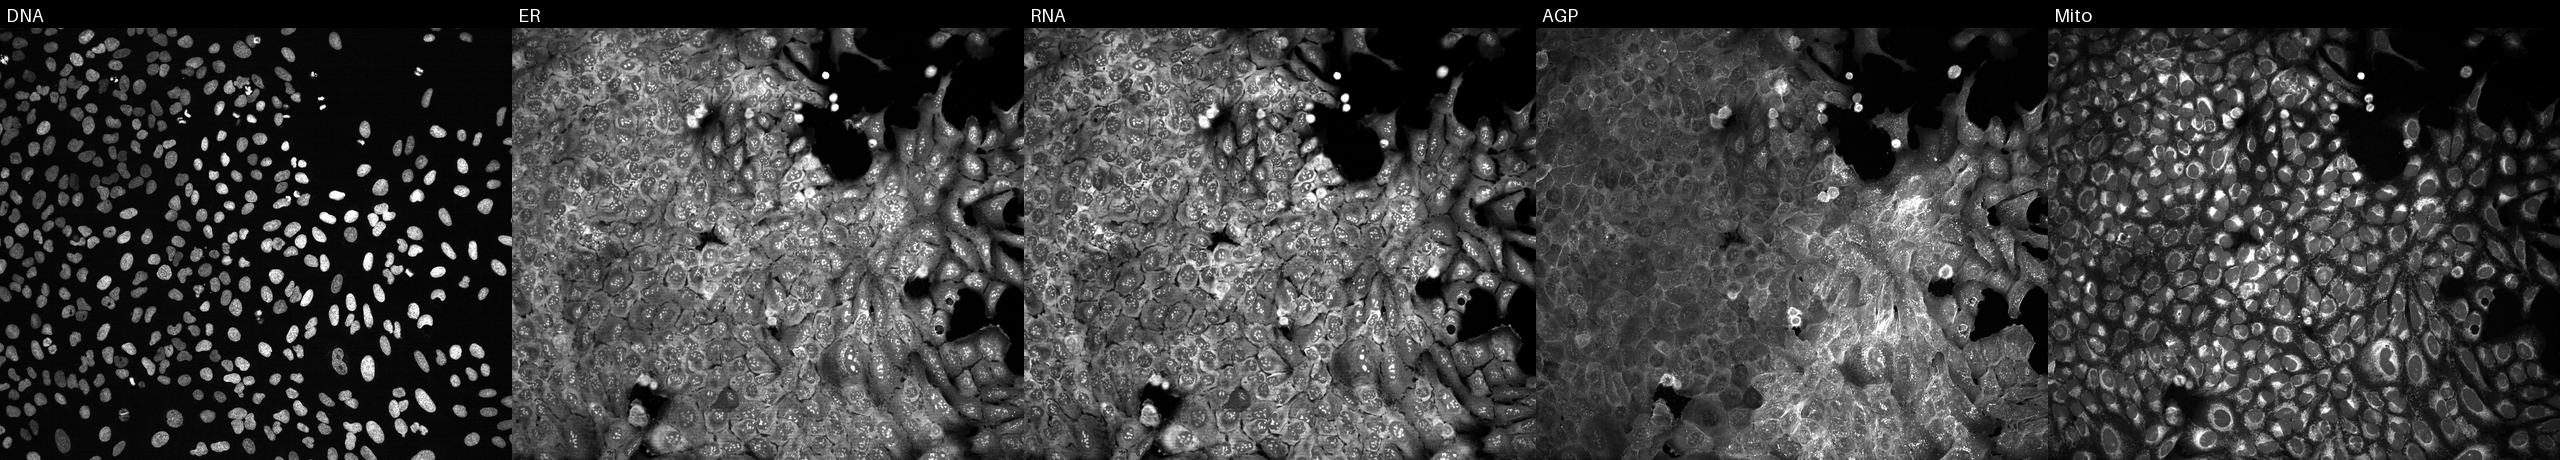
Panels show, left to right, Hoechst 33342, concanavalin A, SYTO 14, phalloidin and WGA, MitoTracker. U2OS osteosarcoma cells following CRISPR knockout of SCML1 (JUMP id JCP2022_806202). Cell Painting assay, JUMP-CP dataset. Source 13, plate CP-CC9-R6-19, well L14.